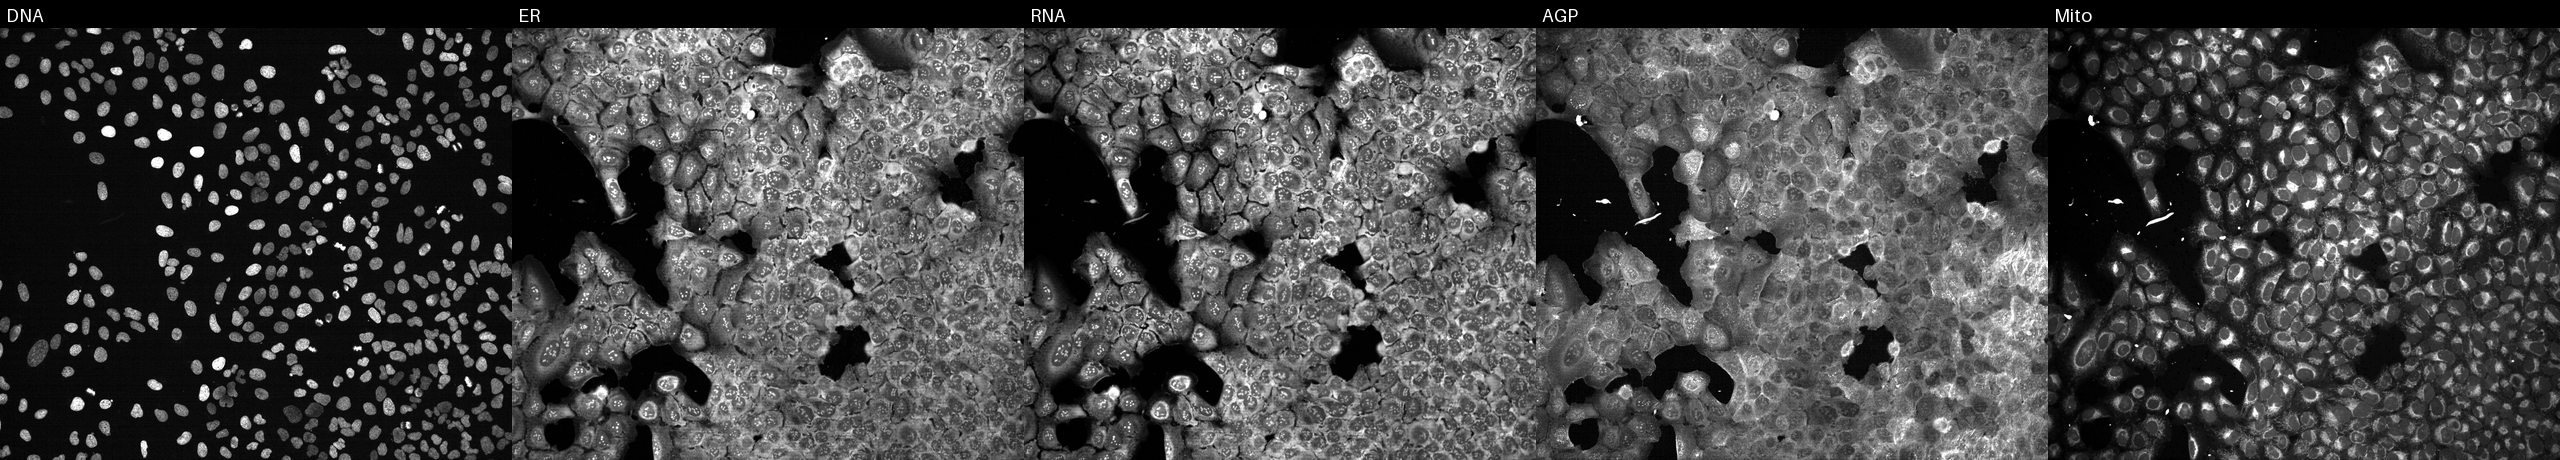
High-content fluorescence microscopy (Cell Painting). Cell line: U2OS. Perturbation: following CRISPR knockout of GNA14. The five panels, left to right, show DNA, ER, RNA, AGP, and Mito.